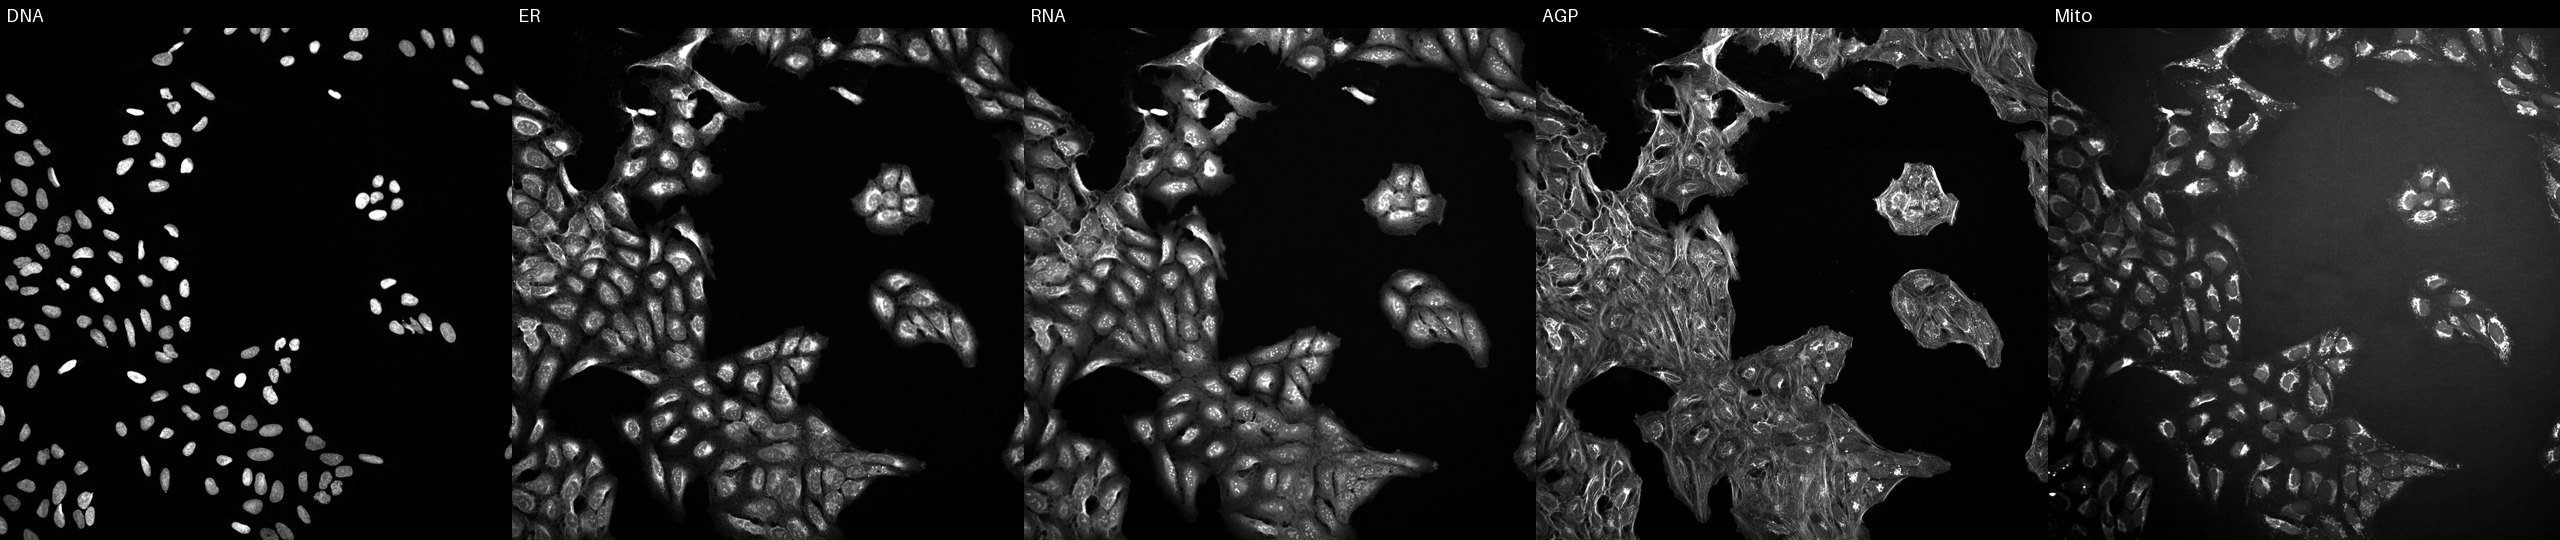
Five-channel Cell Painting image of U2OS cells treated with a small-molecule compound (InChIKey FYIKORUXSIHQOH-UHFFFAOYSA-N) (JUMP id JCP2022_023785). From left to right: DNA, ER, RNA, AGP, and Mito. Source 10, plate Dest210531-152324, well G14.